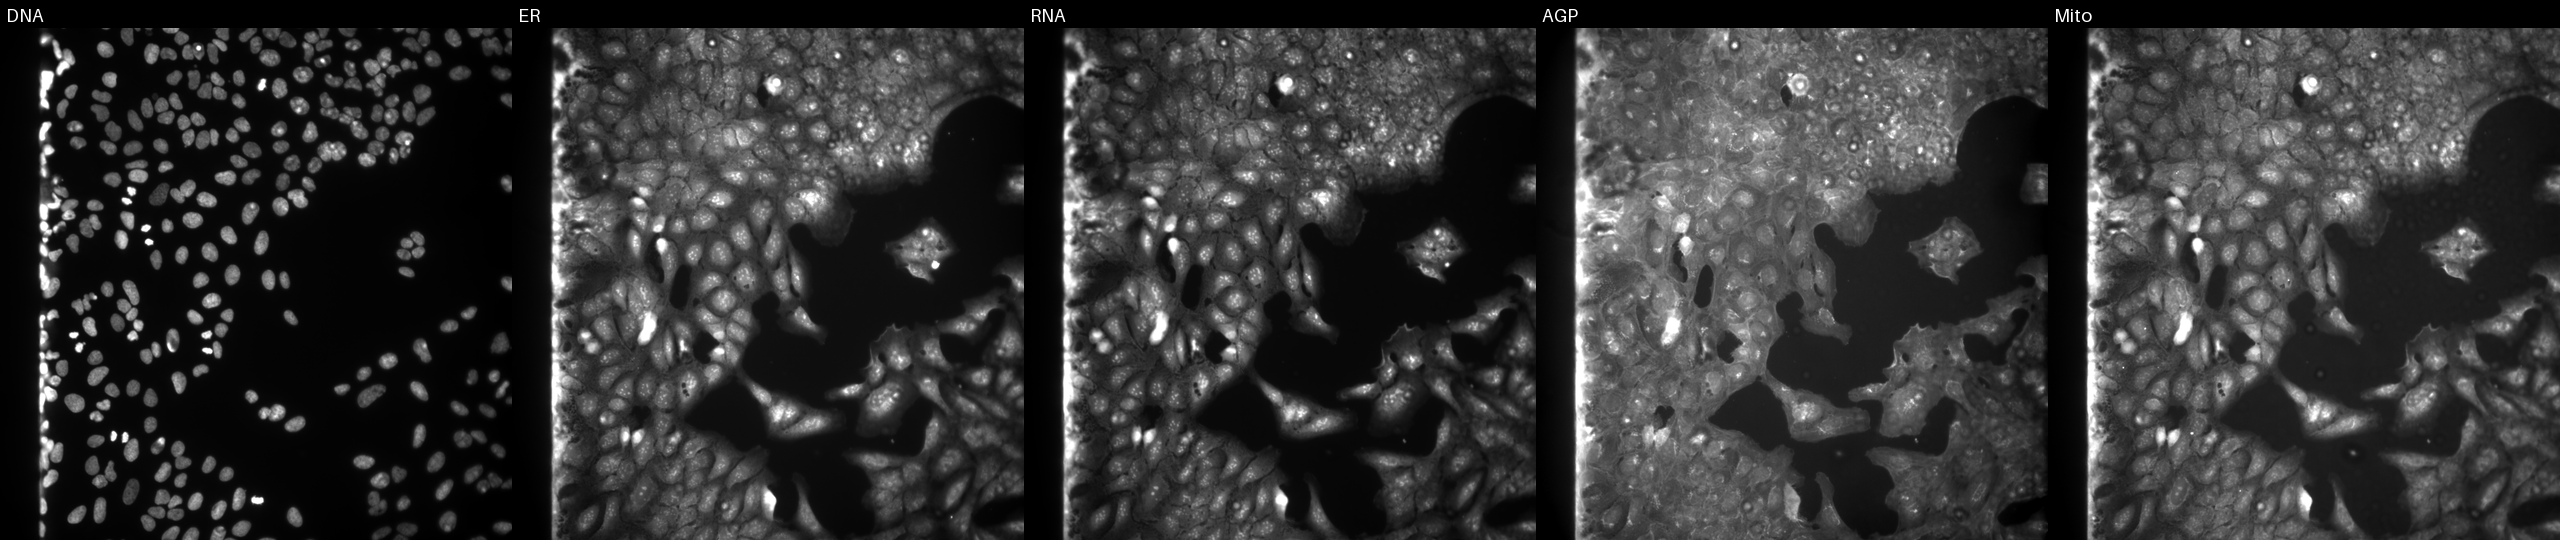
This image strip shows the five Cell Painting channels for a single field of U2OS cells treated with a small-molecule compound (InChIKey ZAYDXYXARJGHME-UHFFFAOYSA-N). The five panels, left to right, show DNA, ER, RNA, AGP, and Mito.